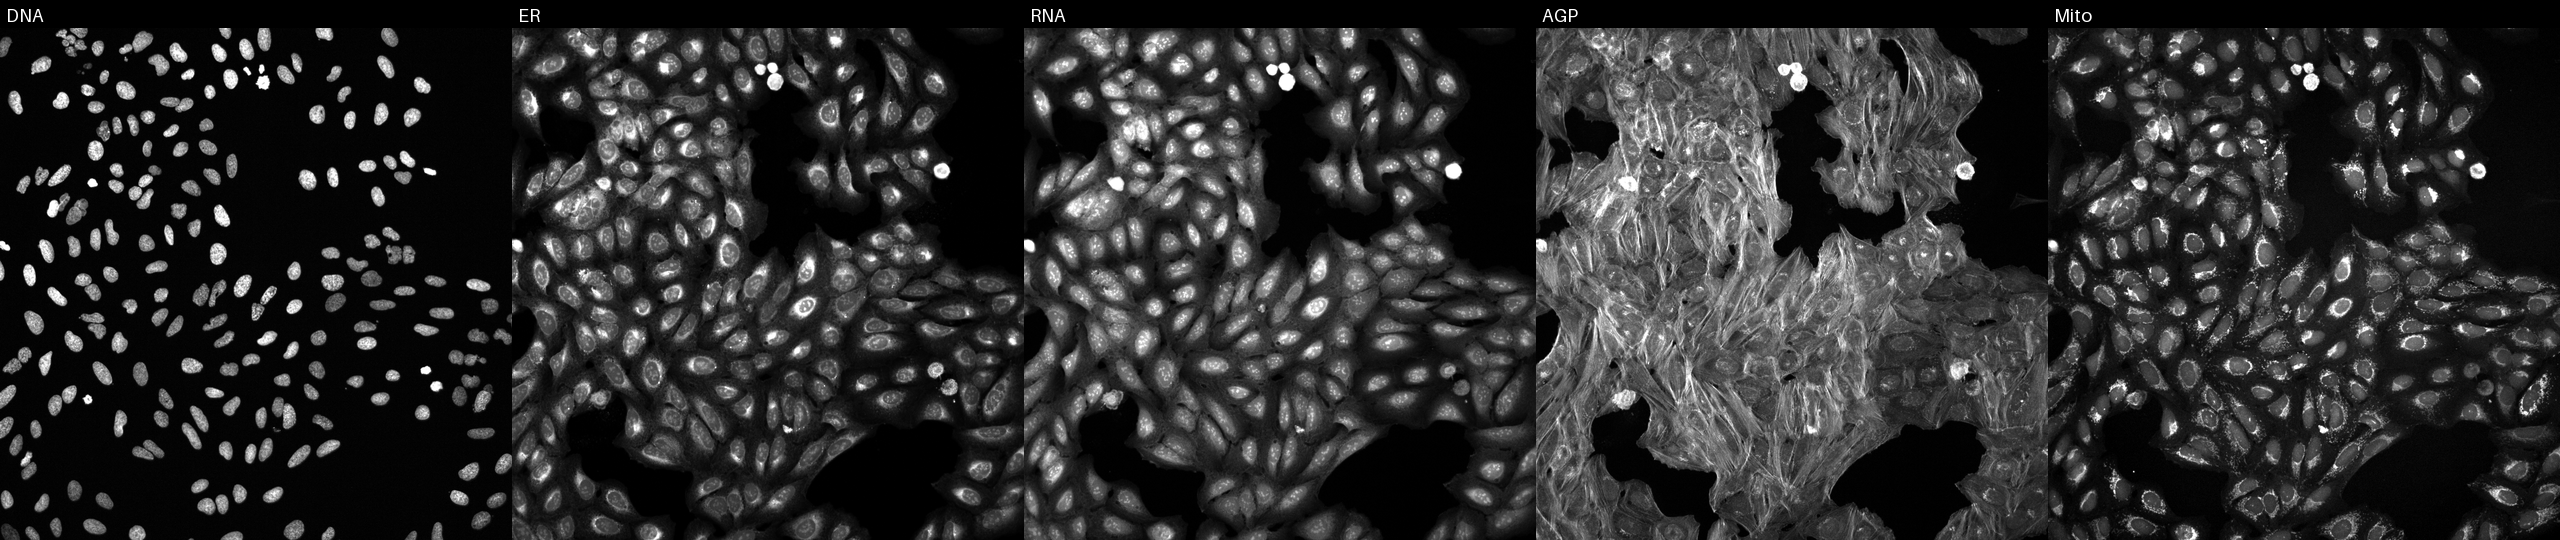
Channels (left→right): DNA, ER, RNA, AGP, and Mito. U2OS osteosarcoma cells perturbed with a small-molecule compound [SMILES: Cc1nonc1CN(C)Cc1cccc(-c2ccc(F)cc2)c1]. Cell Painting assay, JUMP-CP dataset. Source 6, plate 110000293083, well K16.